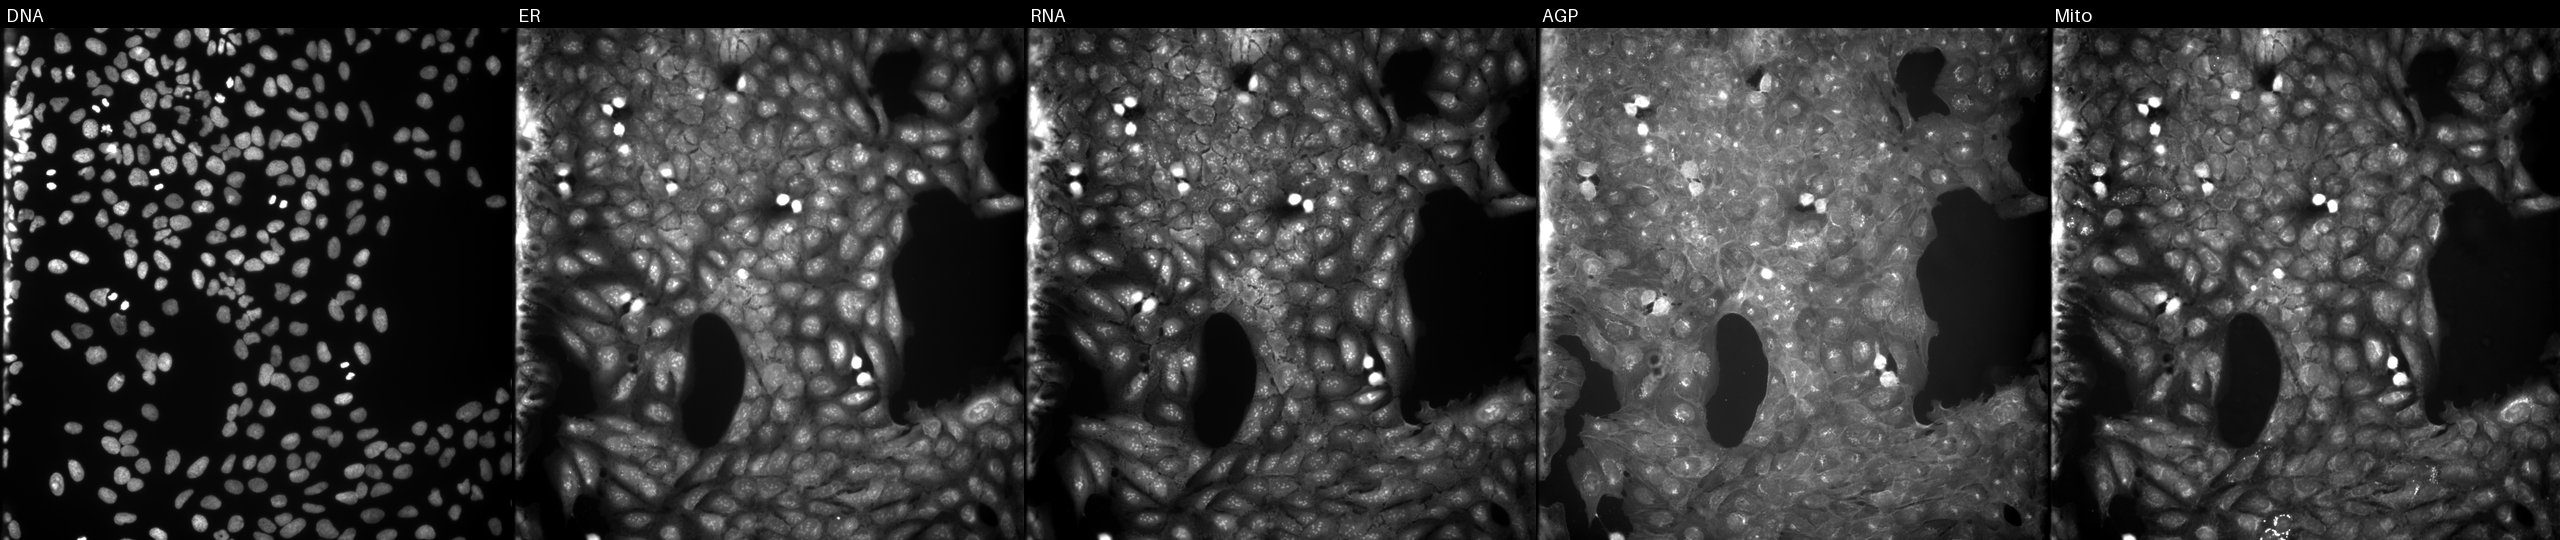
High-content fluorescence microscopy (Cell Painting). Cell line: U2OS. Perturbation: perturbed with a small-molecule compound (InChIKey QRHAKRDAZPBGDT-UHFFFAOYSA-N) (JUMP id JCP2022_075391). Panels show, left to right, Hoechst 33342, concanavalin A, SYTO 14, phalloidin and WGA, MitoTracker.